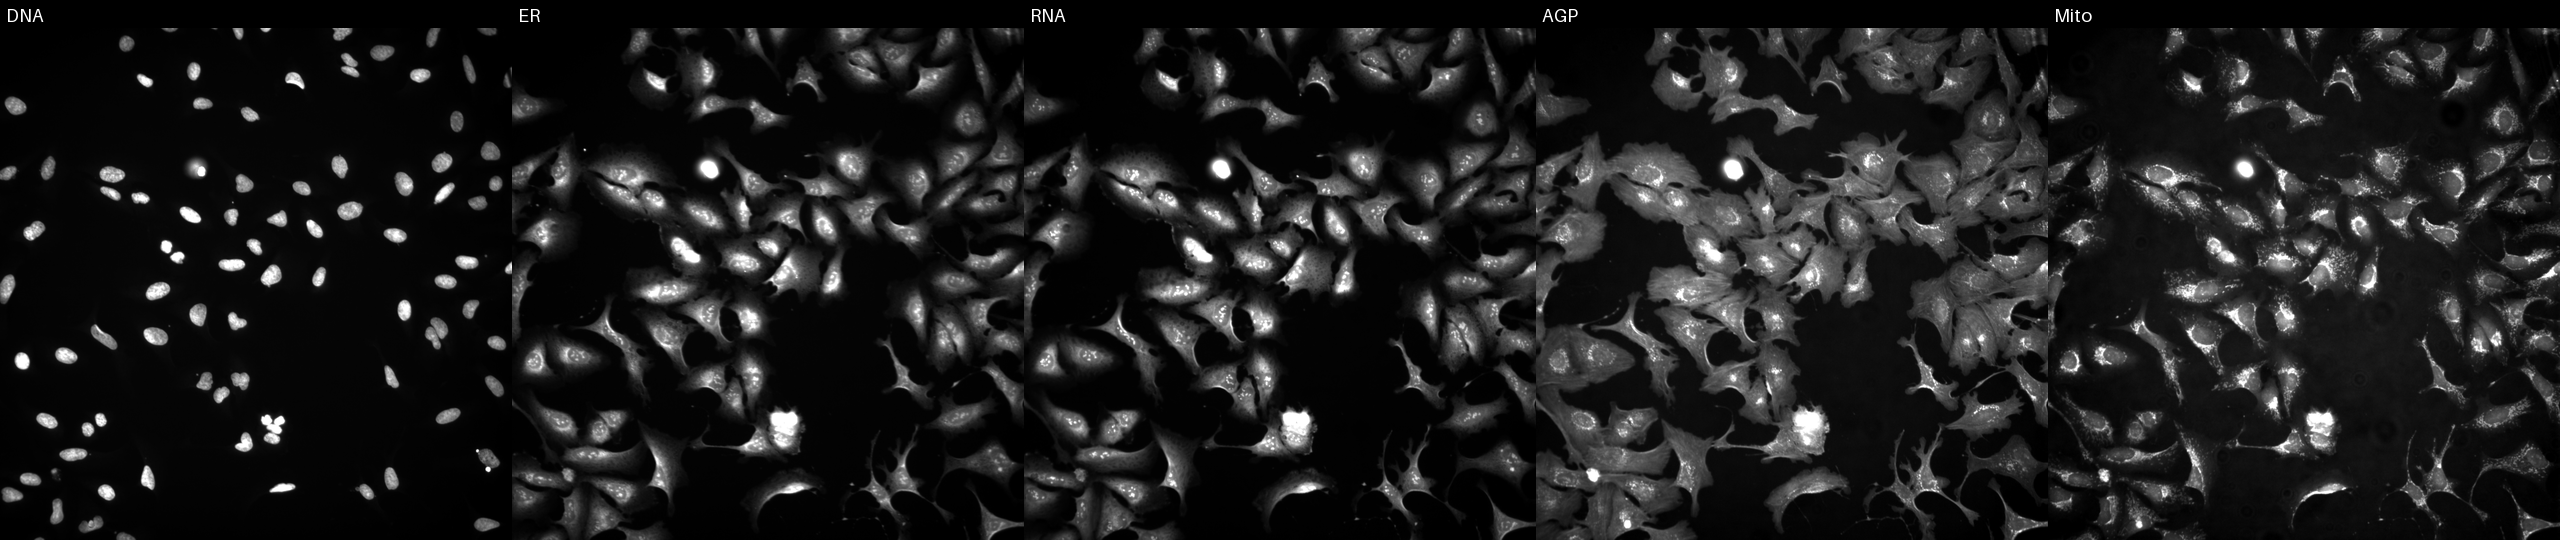
JUMP Cell Painting — ORF plate. U2OS cells with OXSR1 overexpressed (ORF) (JUMP id JCP2022_913969). Panels show, left to right, Hoechst 33342, concanavalin A, SYTO 14, phalloidin and WGA, MitoTracker.